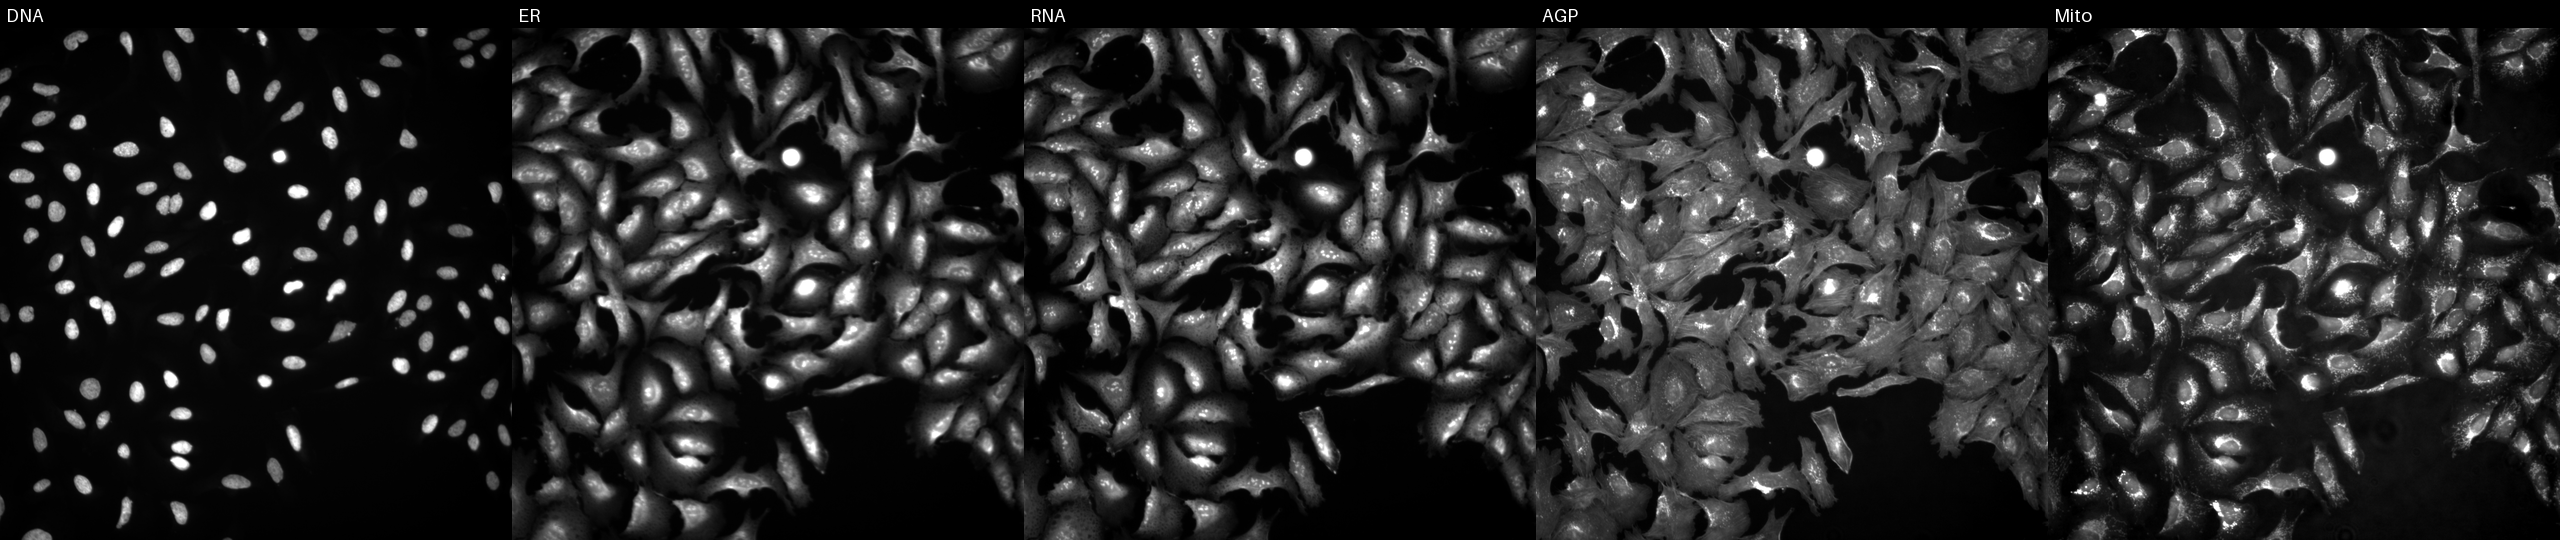
High-content fluorescence microscopy (Cell Painting). Cell line: U2OS. Perturbation: transduced with an ORF construct for SNX16. The five panels, left to right, show DNA (nuclei); ER (endoplasmic reticulum); RNA (nucleoli and cytoplasmic RNA); AGP (actin cytoskeleton, Golgi, and plasma membrane); Mito (mitochondria). Source 4, plate BR00123945, well A09.